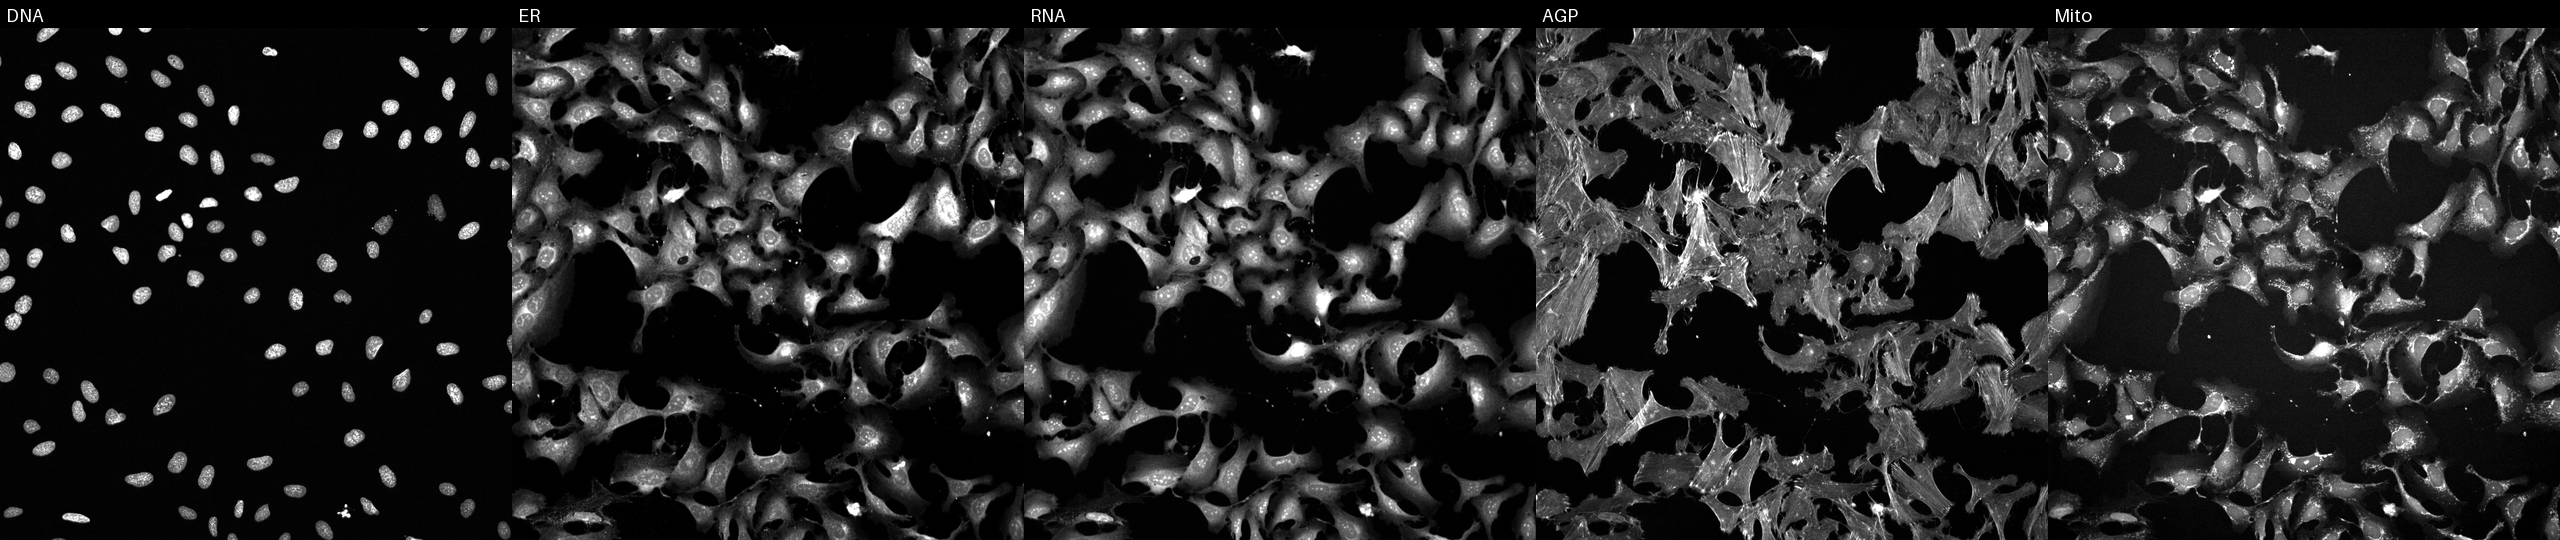
JUMP Cell Painting — COMPOUND plate. U2OS cells exposed to the positive-control compound FK-866. The five panels, left to right, show Hoechst 33342, concanavalin A, SYTO 14, phalloidin and WGA, MitoTracker.